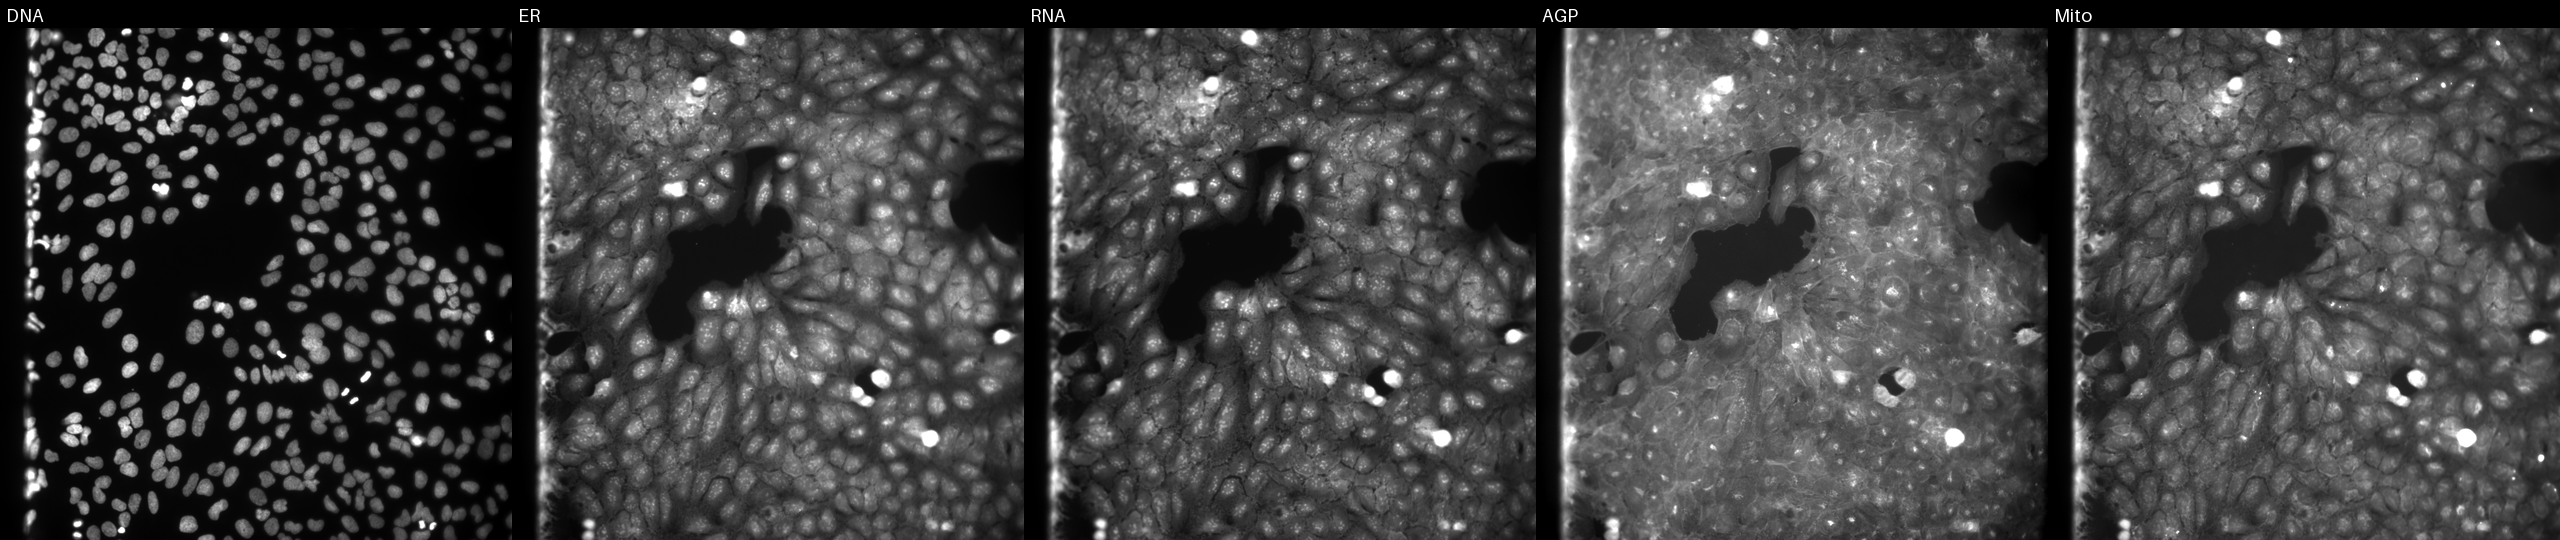
Panels show, left to right, DNA, ER, RNA, AGP, and Mito. U2OS osteosarcoma cells perturbed with a small-molecule compound (InChIKey XNVYXCYPADVFSW-UHFFFAOYSA-N) [SMILES: Cc1ccc(S(=O)(=O)N(C)c2ccc(C)c([N+](=O)[O-])c2)cc1]. Cell Painting assay, JUMP-CP dataset. Source 9, plate GR00003381, well G03.